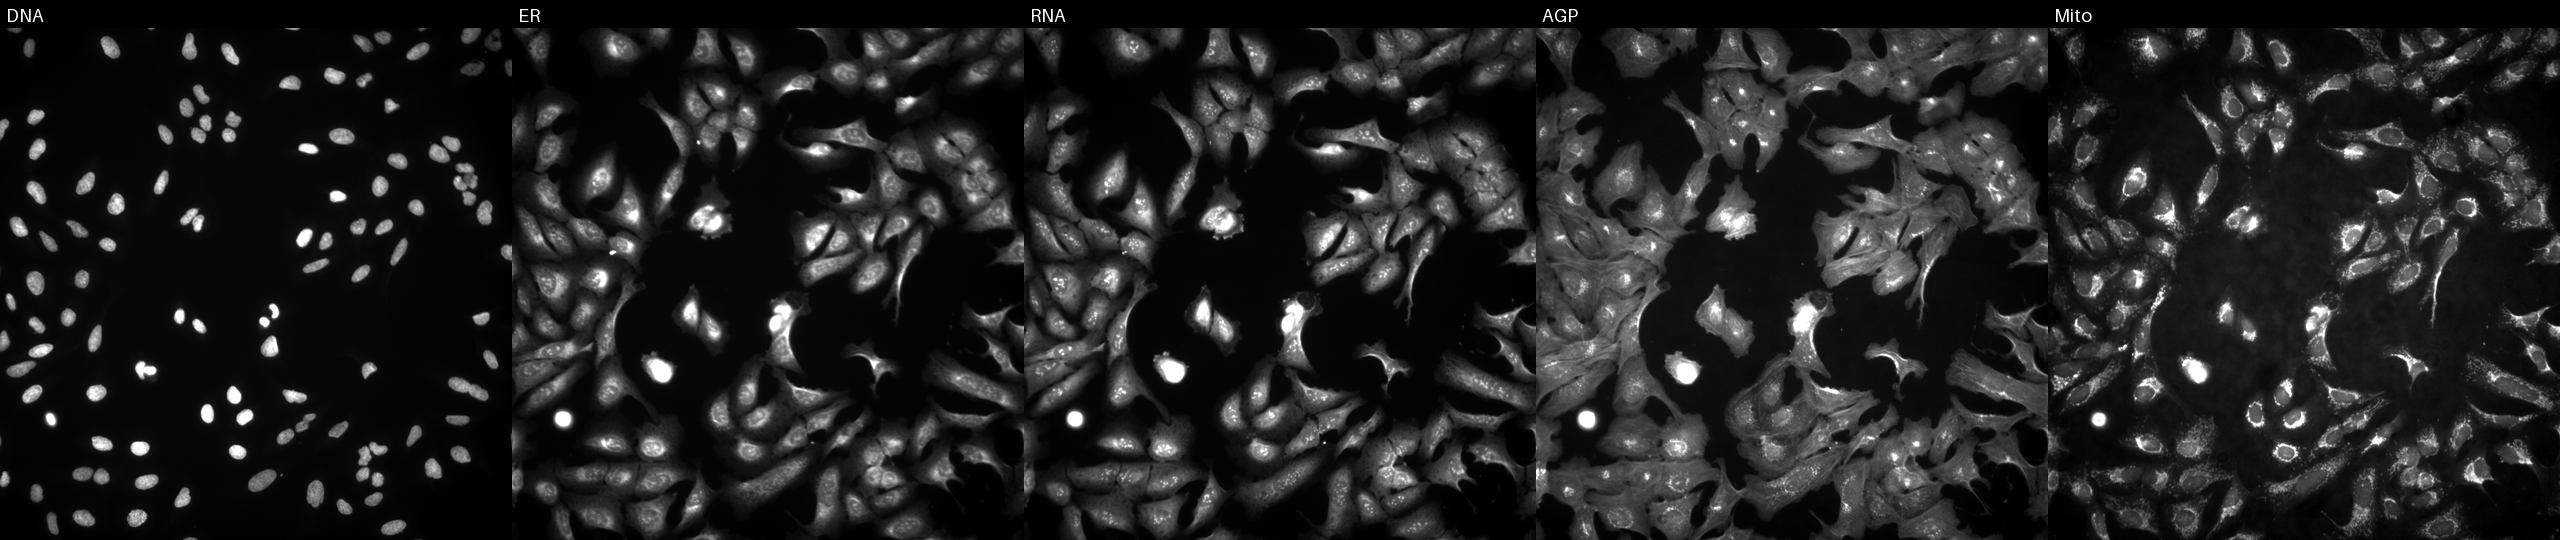
JUMP Cell Painting — ORF plate. U2OS cells overexpressing CELA2B via ORF transduction. From left to right: DNA (nuclei); ER (endoplasmic reticulum); RNA (nucleoli and cytoplasmic RNA); AGP (actin cytoskeleton, Golgi, and plasma membrane); Mito (mitochondria). Source 4, plate BR00123509, well C22.